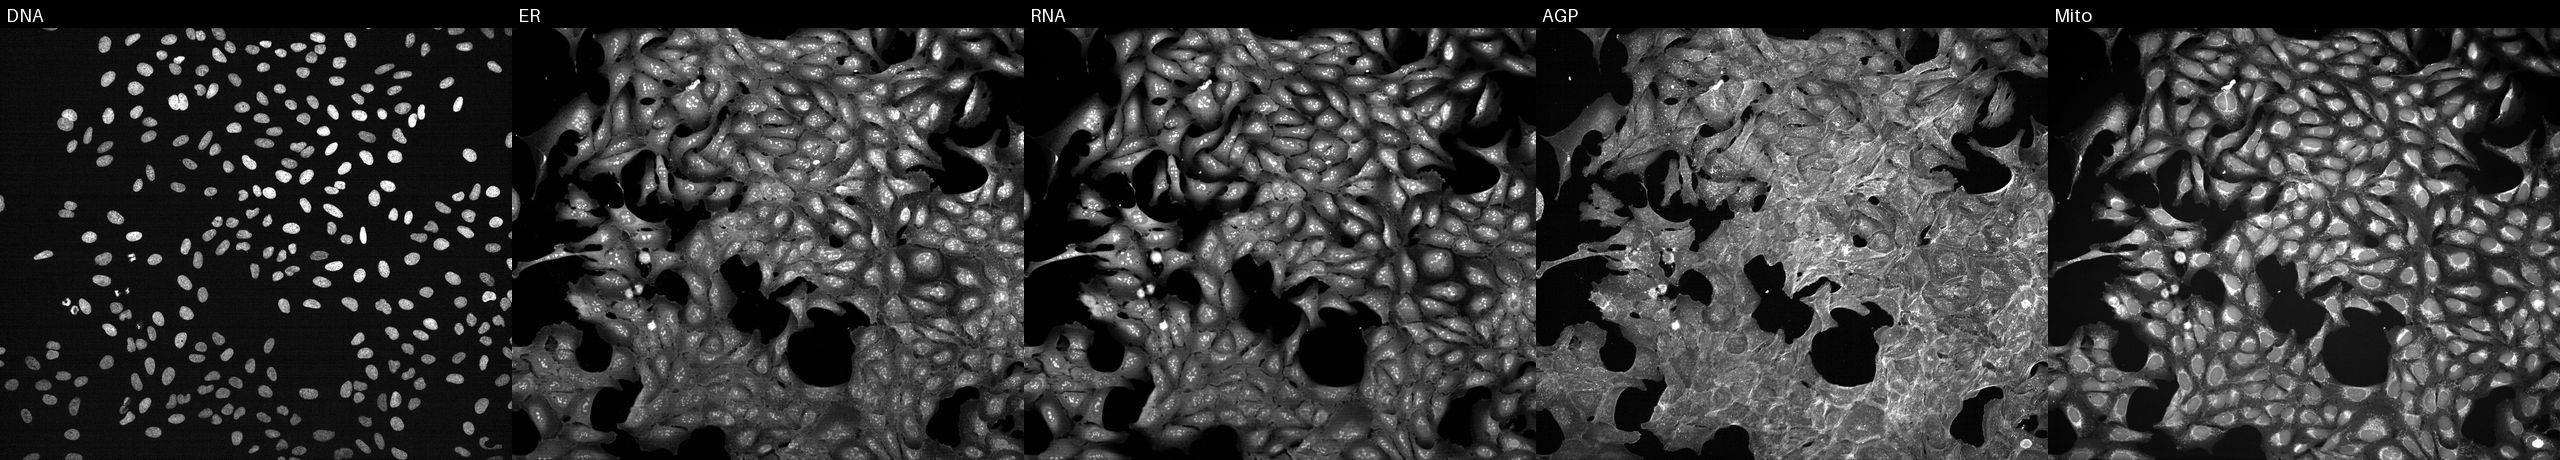
This image strip shows the five Cell Painting channels for a single field of U2OS cells exposed to a small-molecule compound (InChIKey UPWGQKDVAURUGE-UHFFFAOYSA-N). From left to right: Hoechst 33342, concanavalin A, SYTO 14, phalloidin and WGA, MitoTracker.